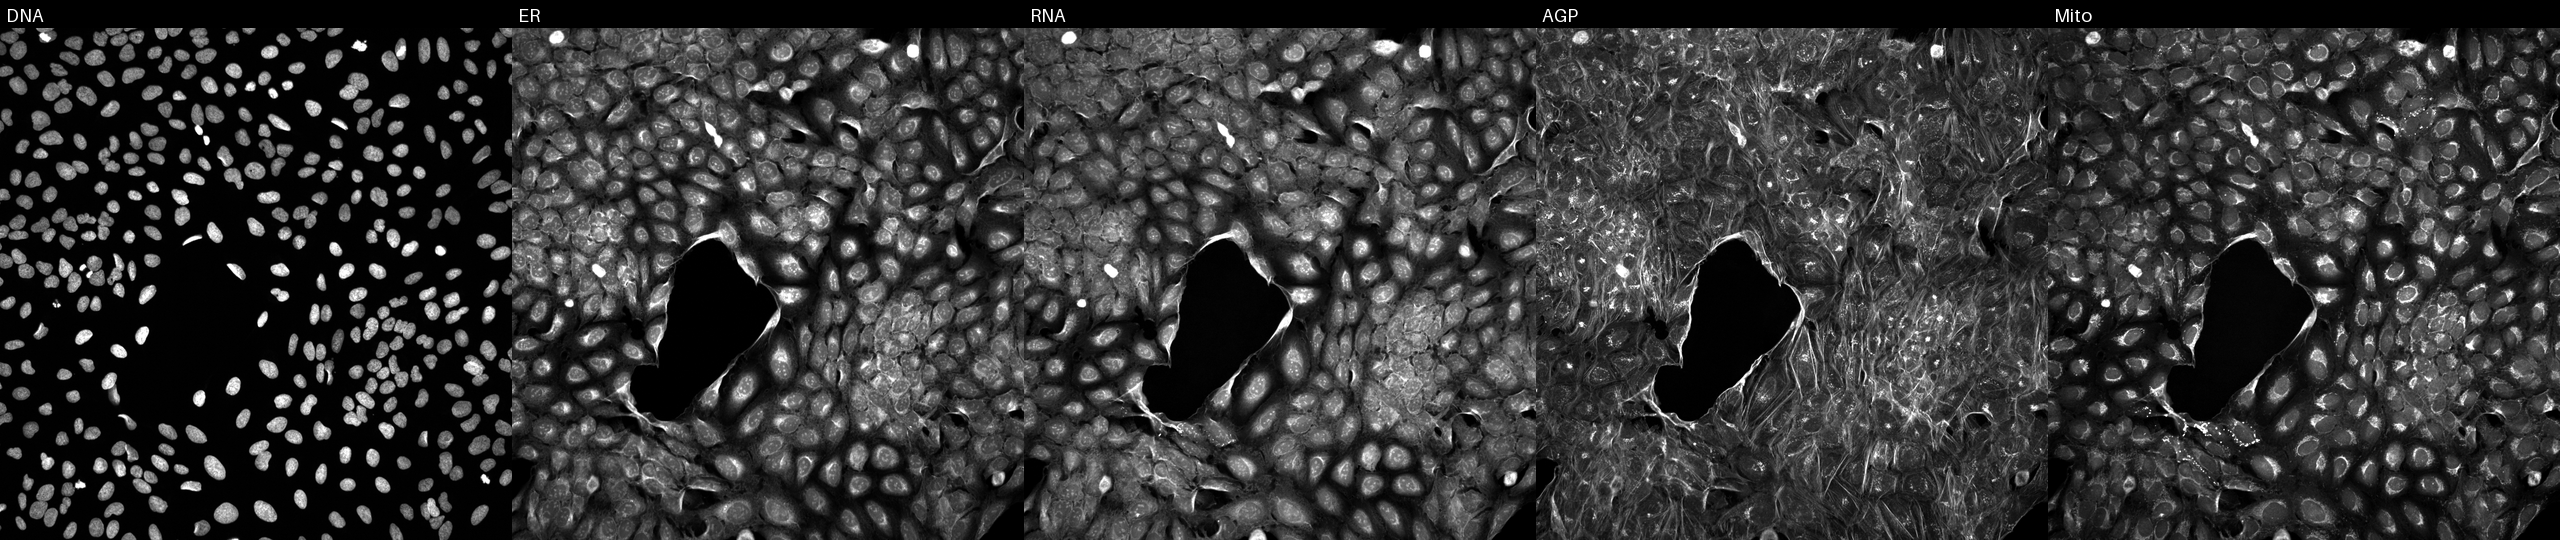
From left to right: DNA (nuclei); ER (endoplasmic reticulum); RNA (nucleoli and cytoplasmic RNA); AGP (actin cytoskeleton, Golgi, and plasma membrane); Mito (mitochondria). U2OS osteosarcoma cells treated with DMSO vehicle only (negative control). Cell Painting assay, JUMP-CP dataset.